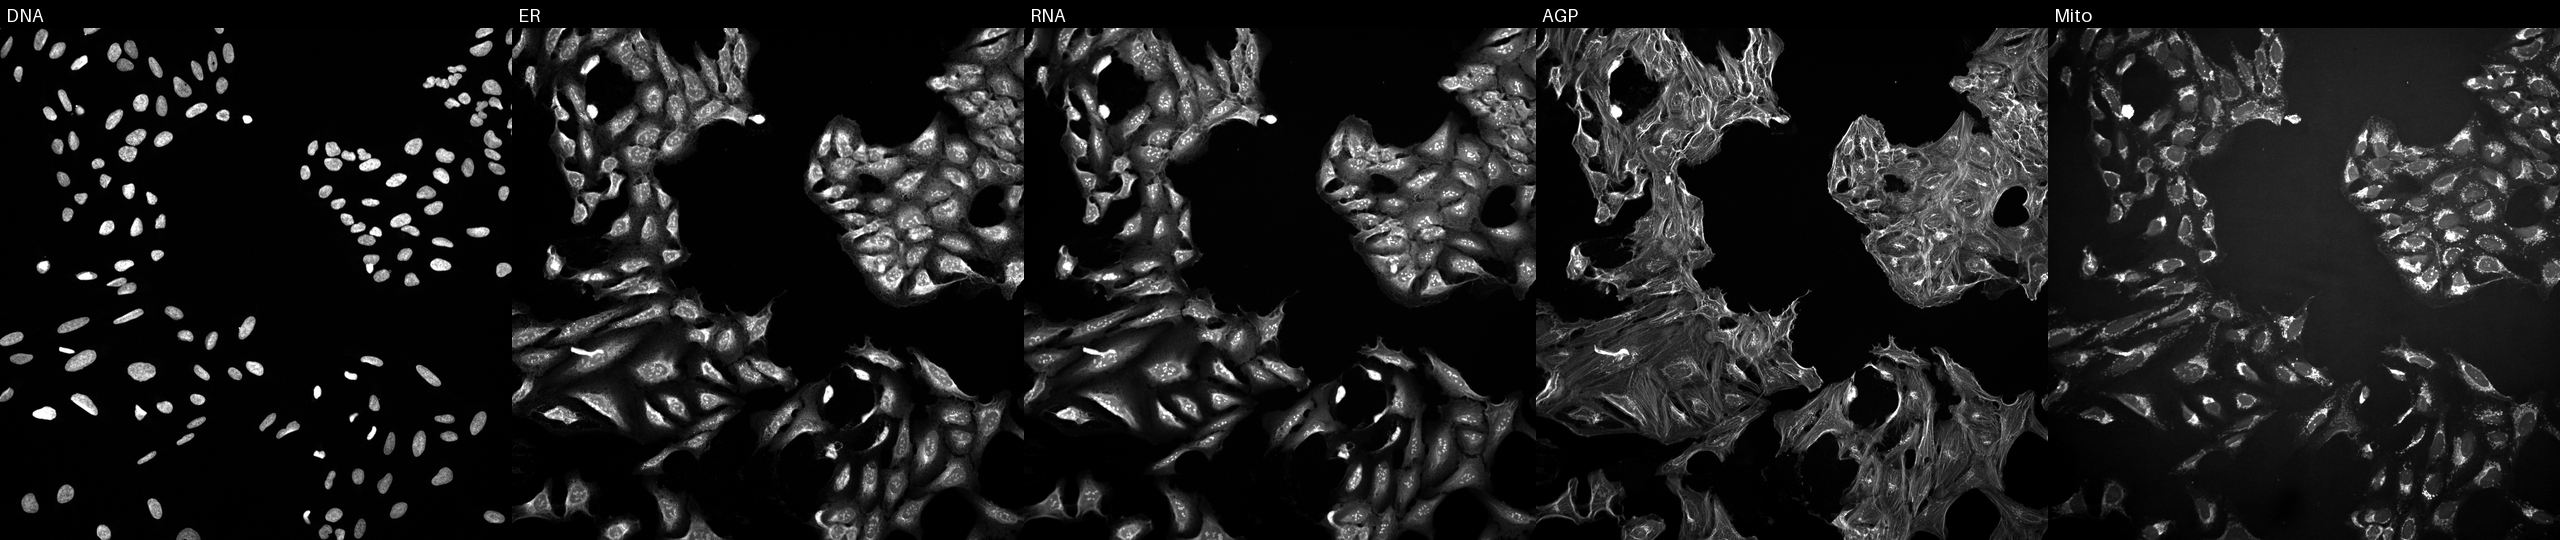
Panels show, left to right, DNA, ER, RNA, AGP, and Mito. U2OS osteosarcoma cells treated with a small-molecule compound. Cell Painting assay, JUMP-CP dataset.